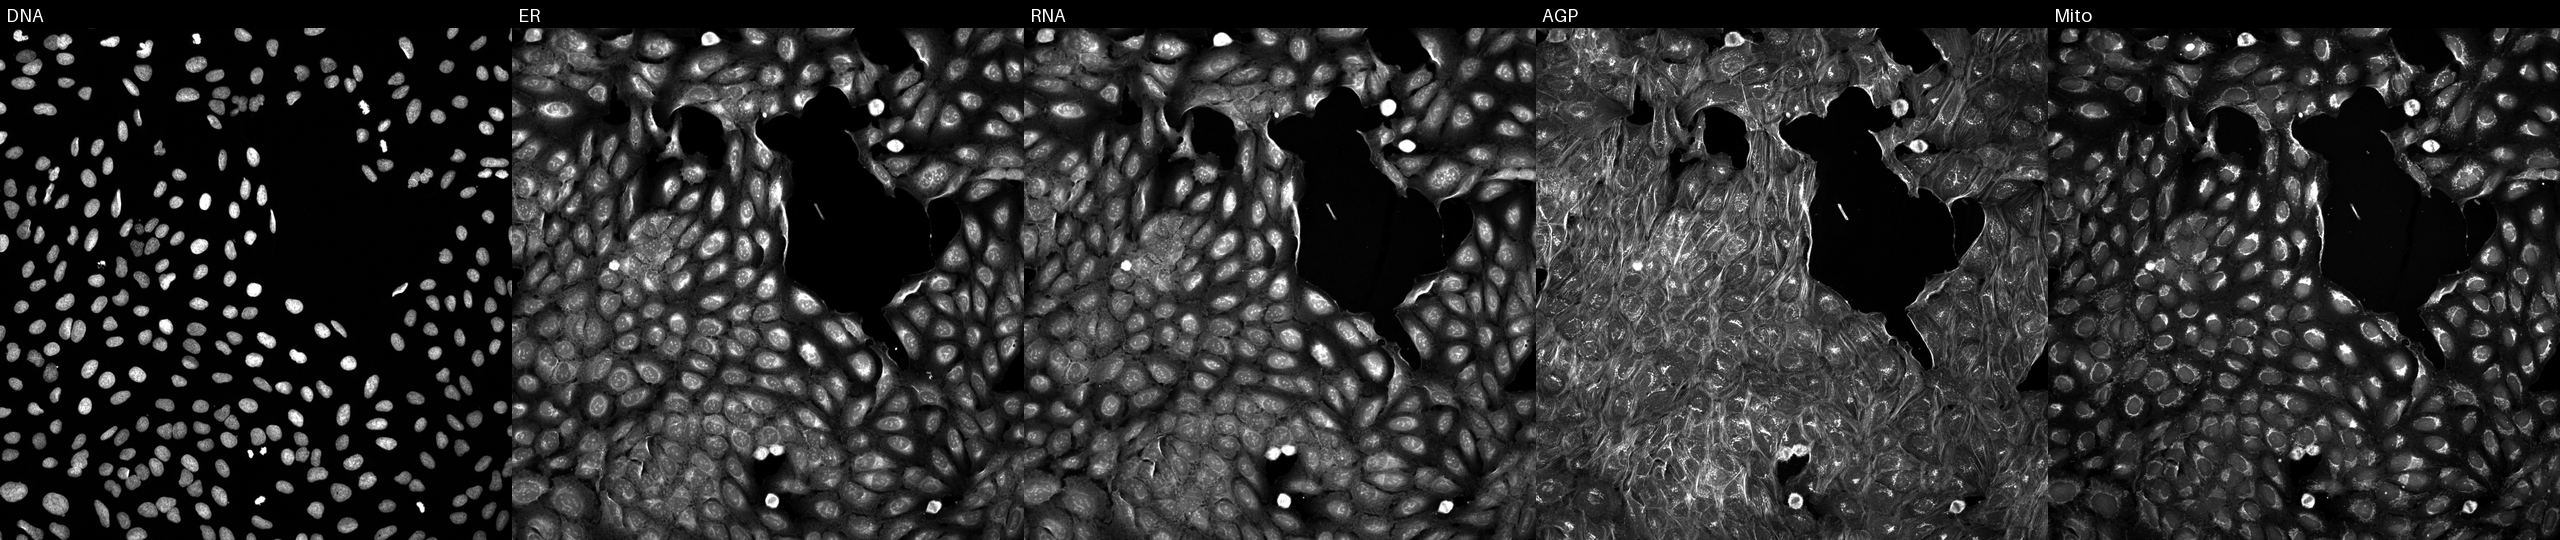
High-content fluorescence microscopy (Cell Painting). Cell line: U2OS. Perturbation: exposed to a small-molecule compound. From left to right: Hoechst 33342, concanavalin A, SYTO 14, phalloidin and WGA, MitoTracker. Source 5, plate ACPJUM051, well D12.